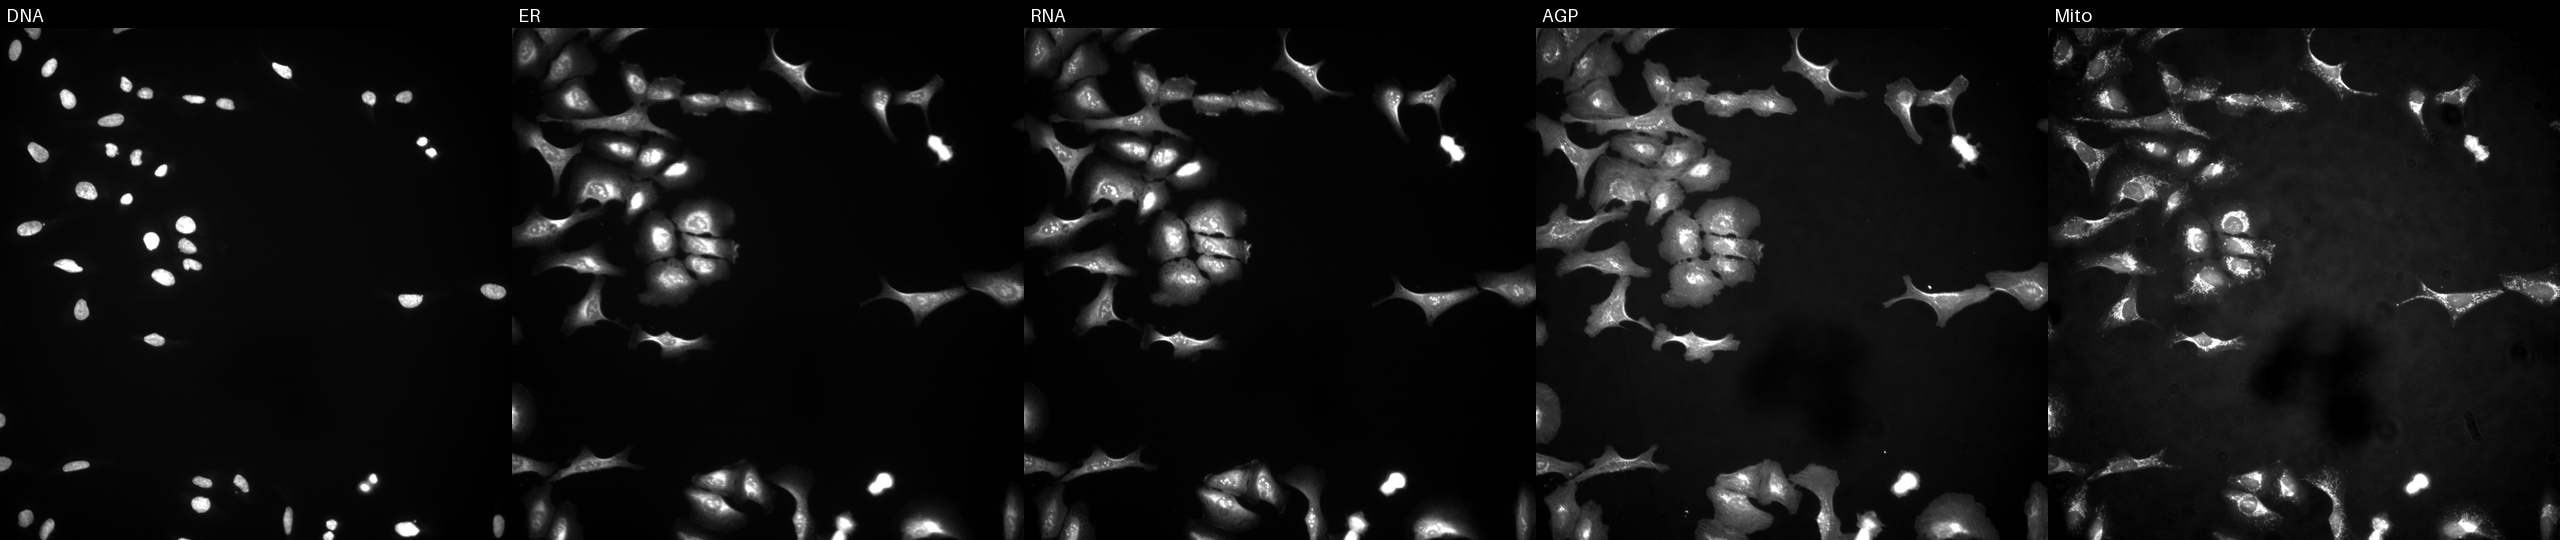
U2OS cells, Cell Painting assay, overexpressing EMP3 via ORF transduction. The five panels, left to right, show DNA, ER, RNA, AGP, and Mito. Each panel is percentile-stretched 16-bit fluorescence.